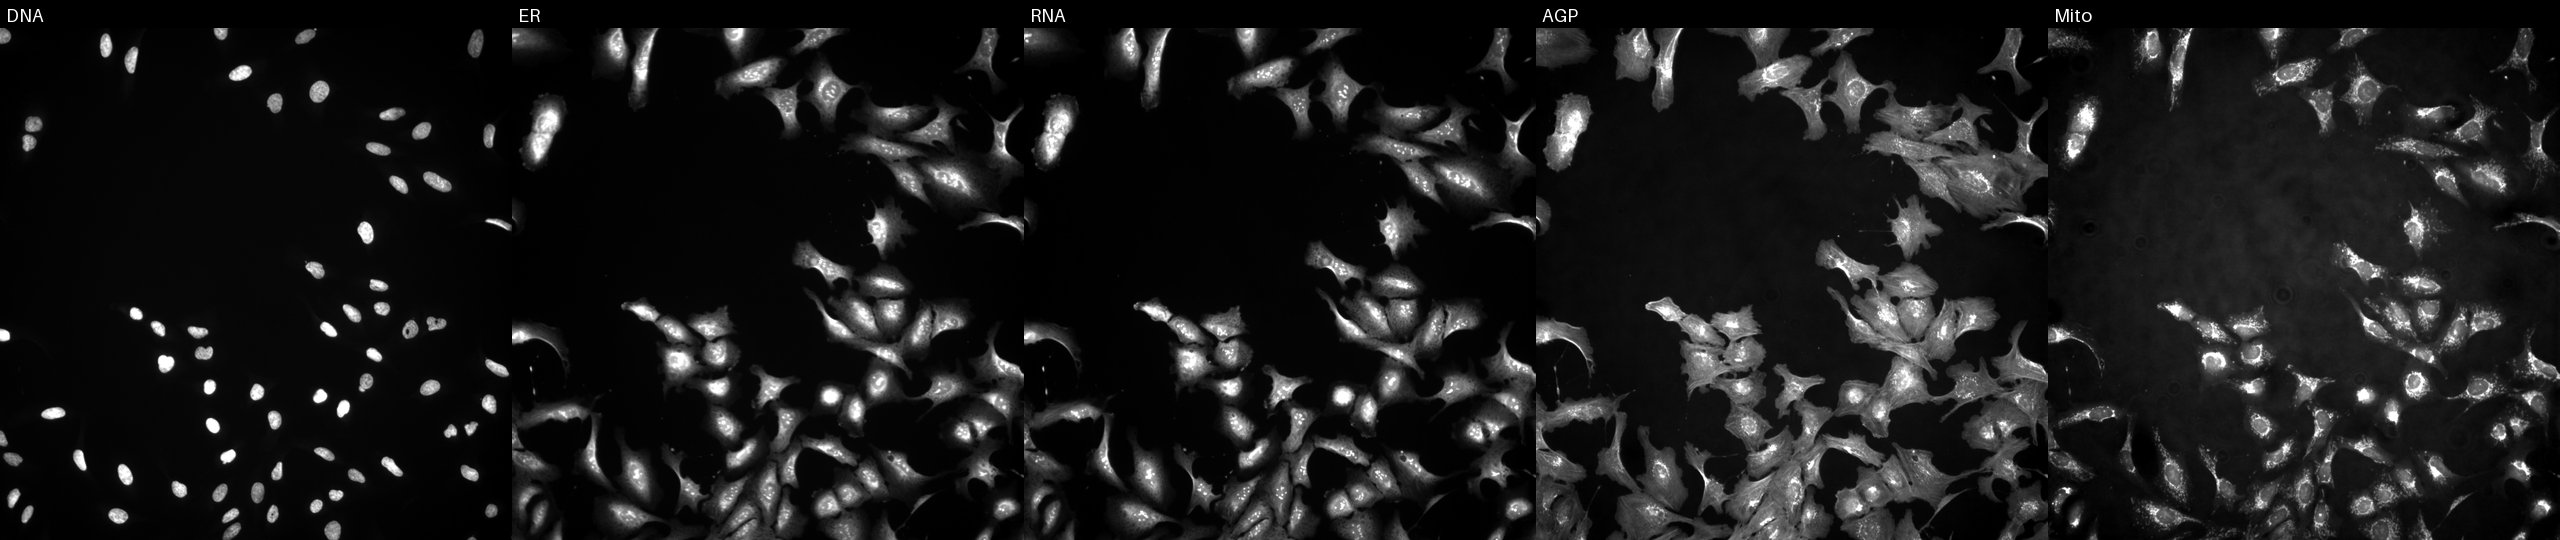
JUMP Cell Painting — ORF plate. U2OS cells with PCSK5 overexpressed (ORF) (JUMP id JCP2022_906269). Panels show, left to right, DNA, ER, RNA, AGP, and Mito. Source 4, plate BR00124784, well K05.